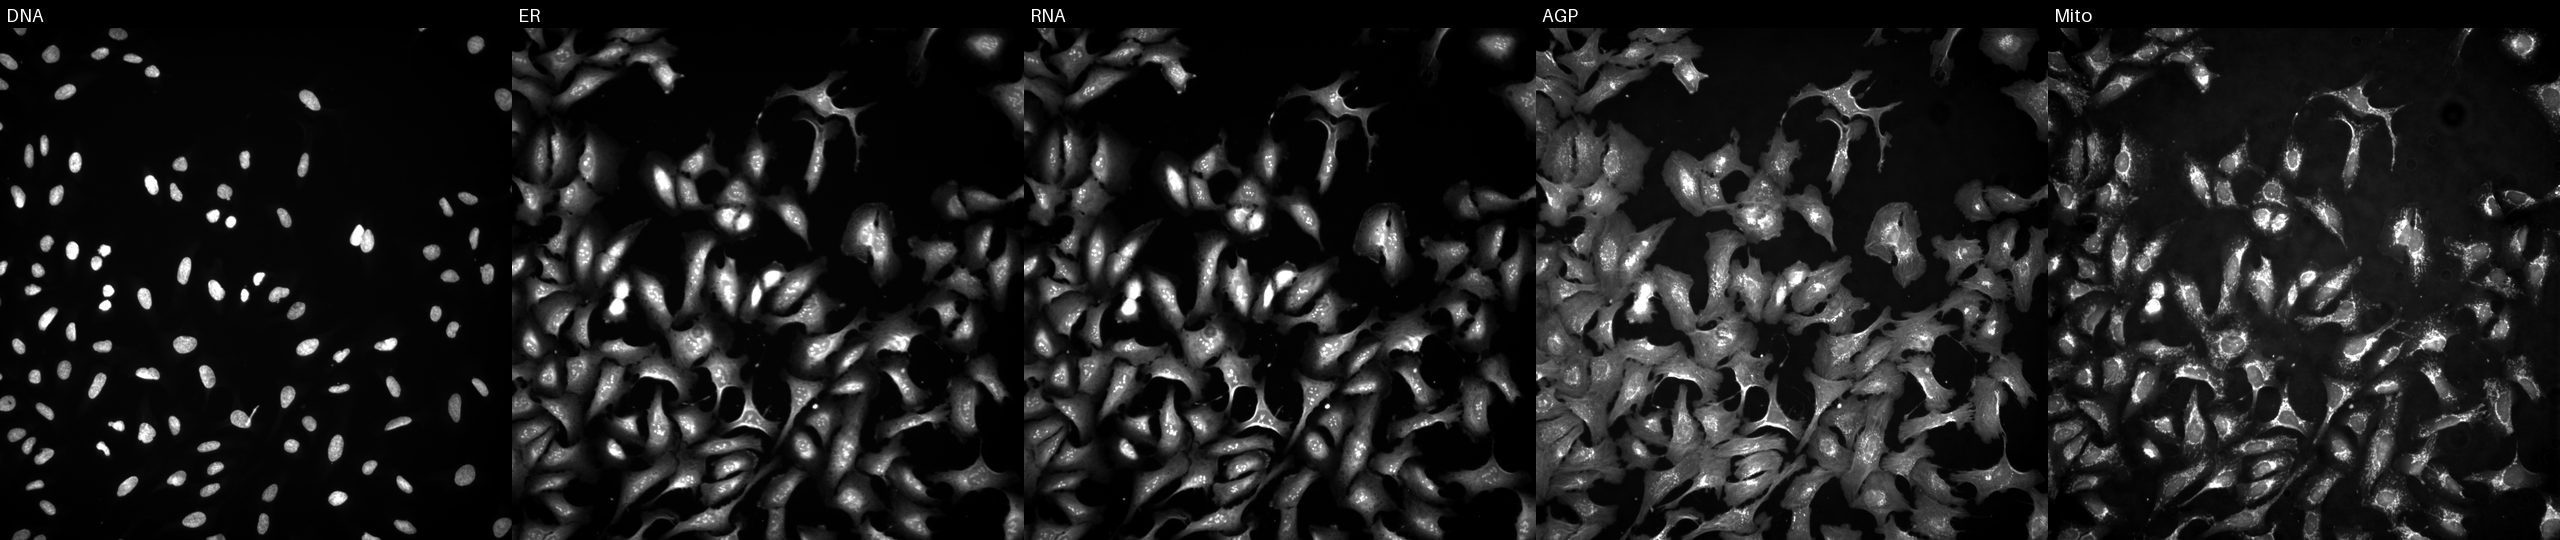
The five panels, left to right, show DNA (nuclei); ER (endoplasmic reticulum); RNA (nucleoli and cytoplasmic RNA); AGP (actin cytoskeleton, Golgi, and plasma membrane); Mito (mitochondria). U2OS osteosarcoma cells expressing LacZ (ORF negative control). Cell Painting assay, JUMP-CP dataset. Source 4, plate BR00123945, well E01.